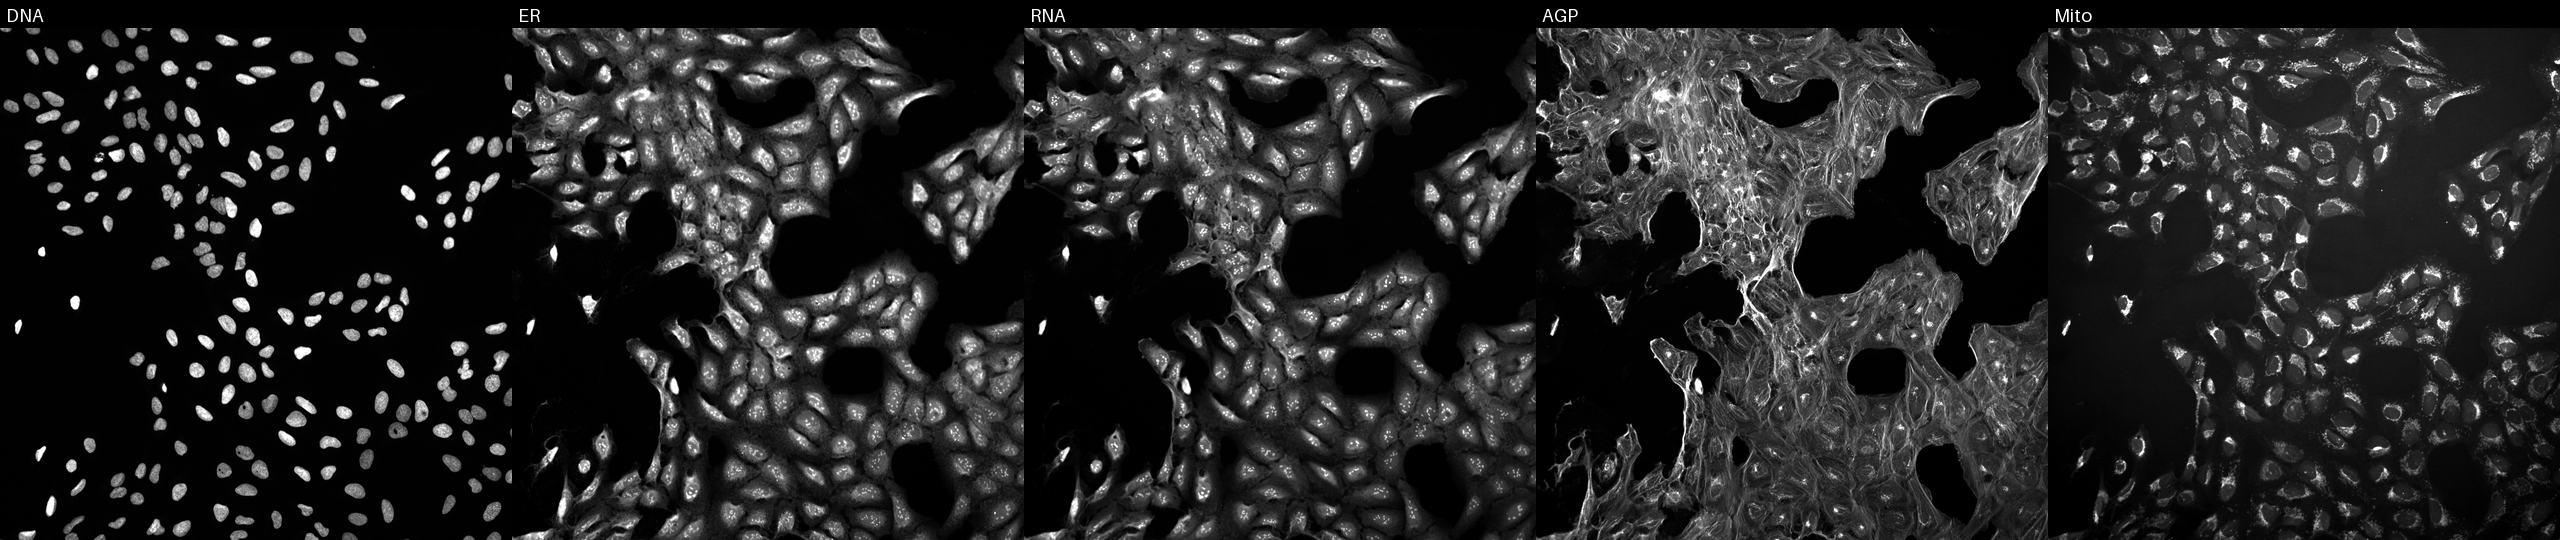
This image strip shows the five Cell Painting channels for a single field of U2OS cells treated with a small-molecule compound (InChIKey LPAHKJMGDSJDRG-UHFFFAOYSA-N). From left to right: DNA (nuclei); ER (endoplasmic reticulum); RNA (nucleoli and cytoplasmic RNA); AGP (actin cytoskeleton, Golgi, and plasma membrane); Mito (mitochondria).